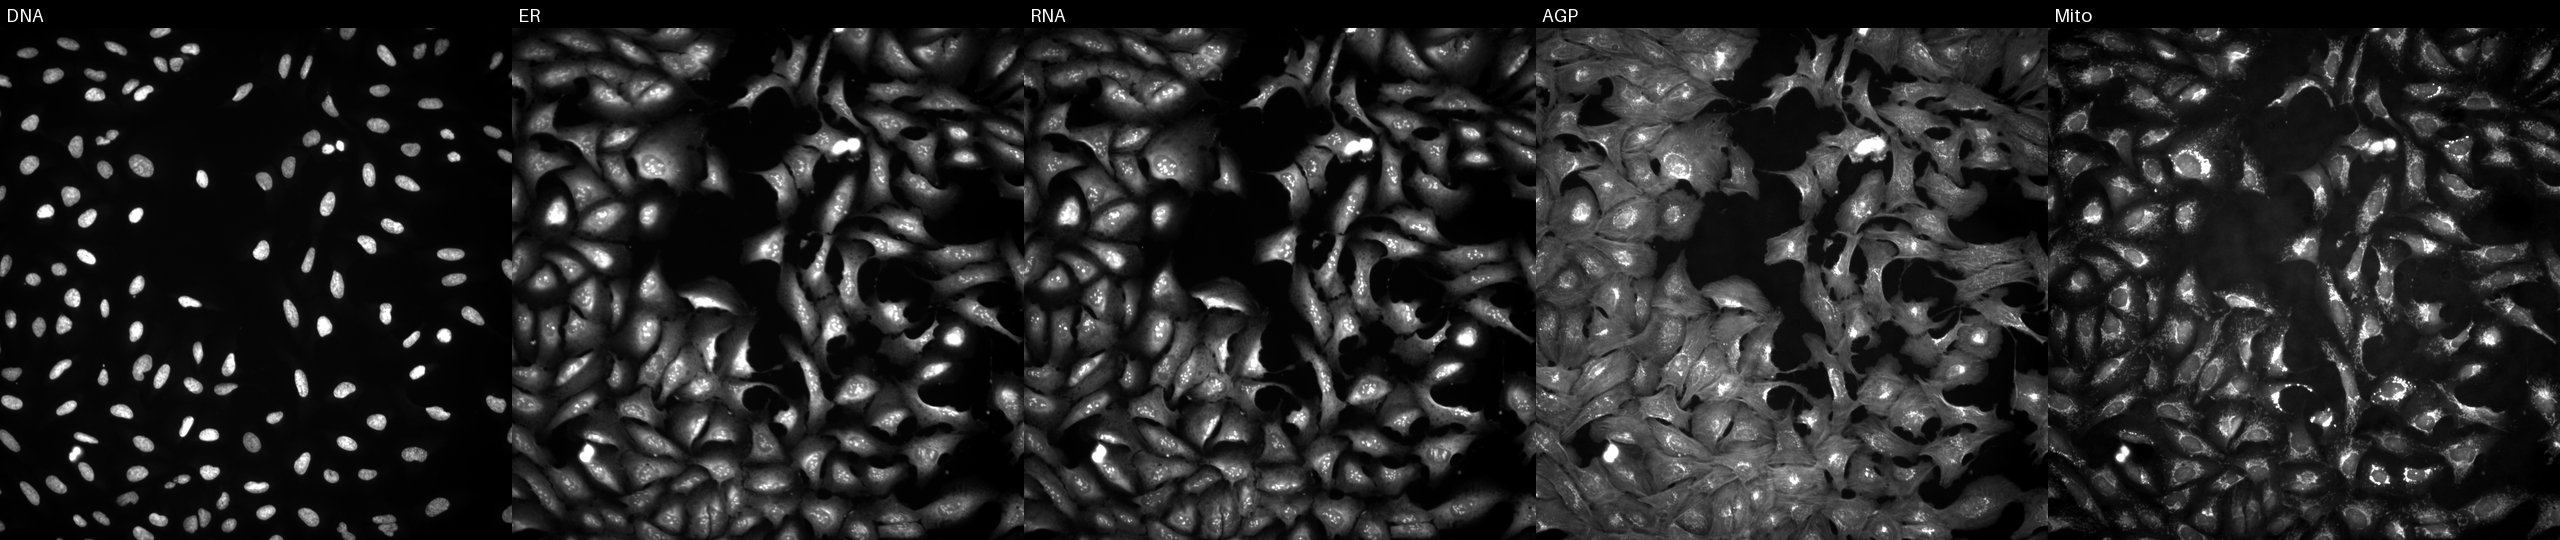
Five-channel Cell Painting image of U2OS cells with CCDC124 overexpressed (ORF) (JUMP id JCP2022_908783). Panels show, left to right, DNA (nuclei); ER (endoplasmic reticulum); RNA (nucleoli and cytoplasmic RNA); AGP (actin cytoskeleton, Golgi, and plasma membrane); Mito (mitochondria). Source 4, plate BR00124784, well F04.